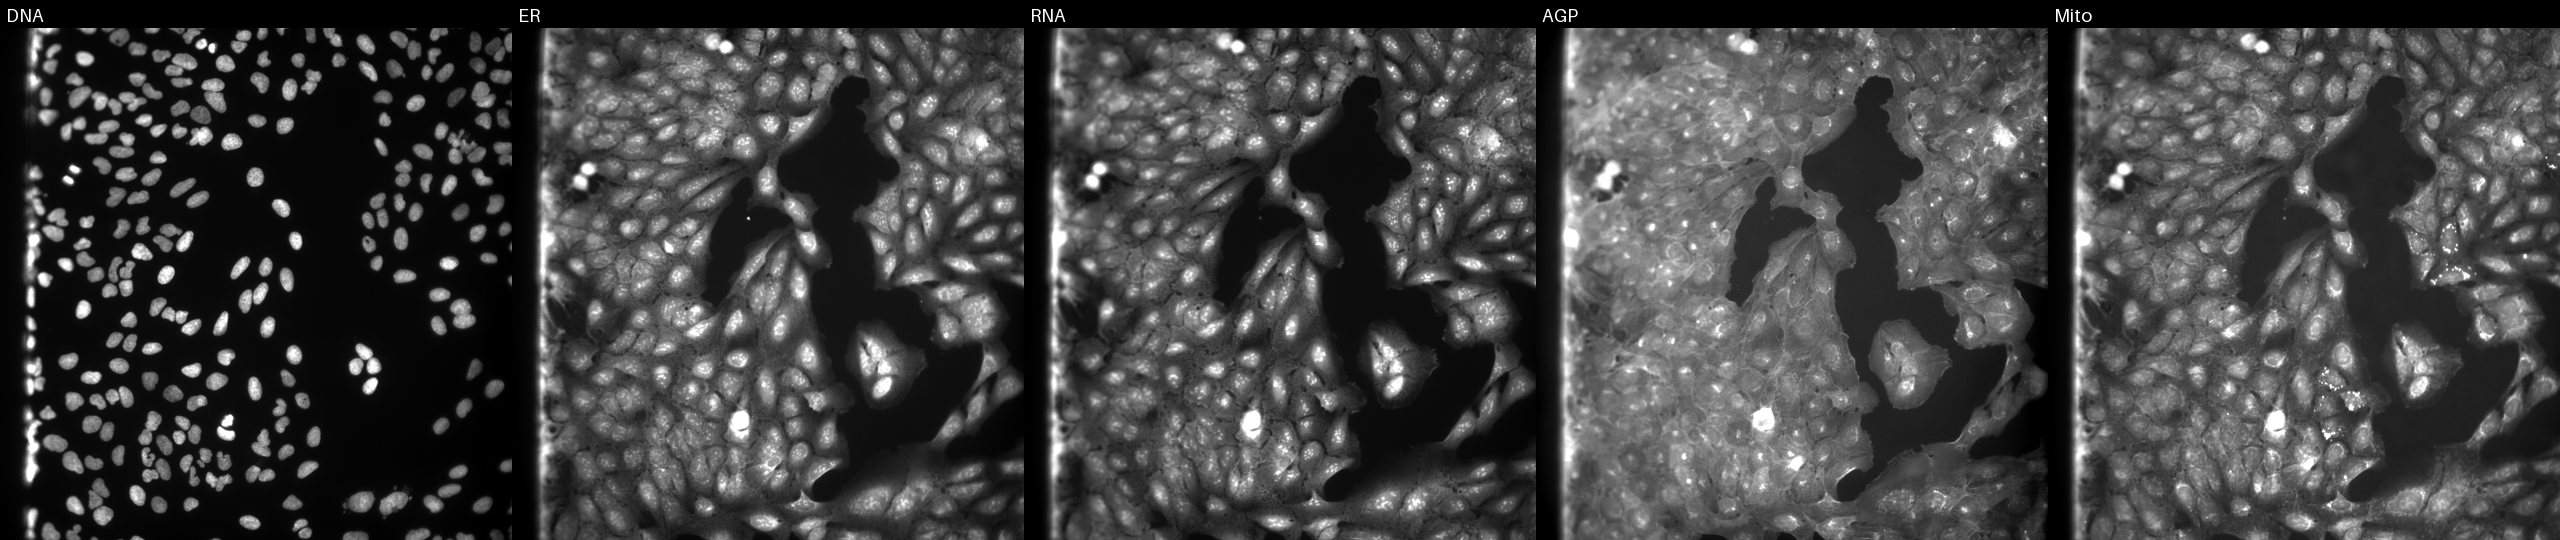
Five-channel Cell Painting image of U2OS cells exposed to the positive-control compound quinidine (JUMP id JCP2022_050797). From left to right: DNA, ER, RNA, AGP, and Mito.